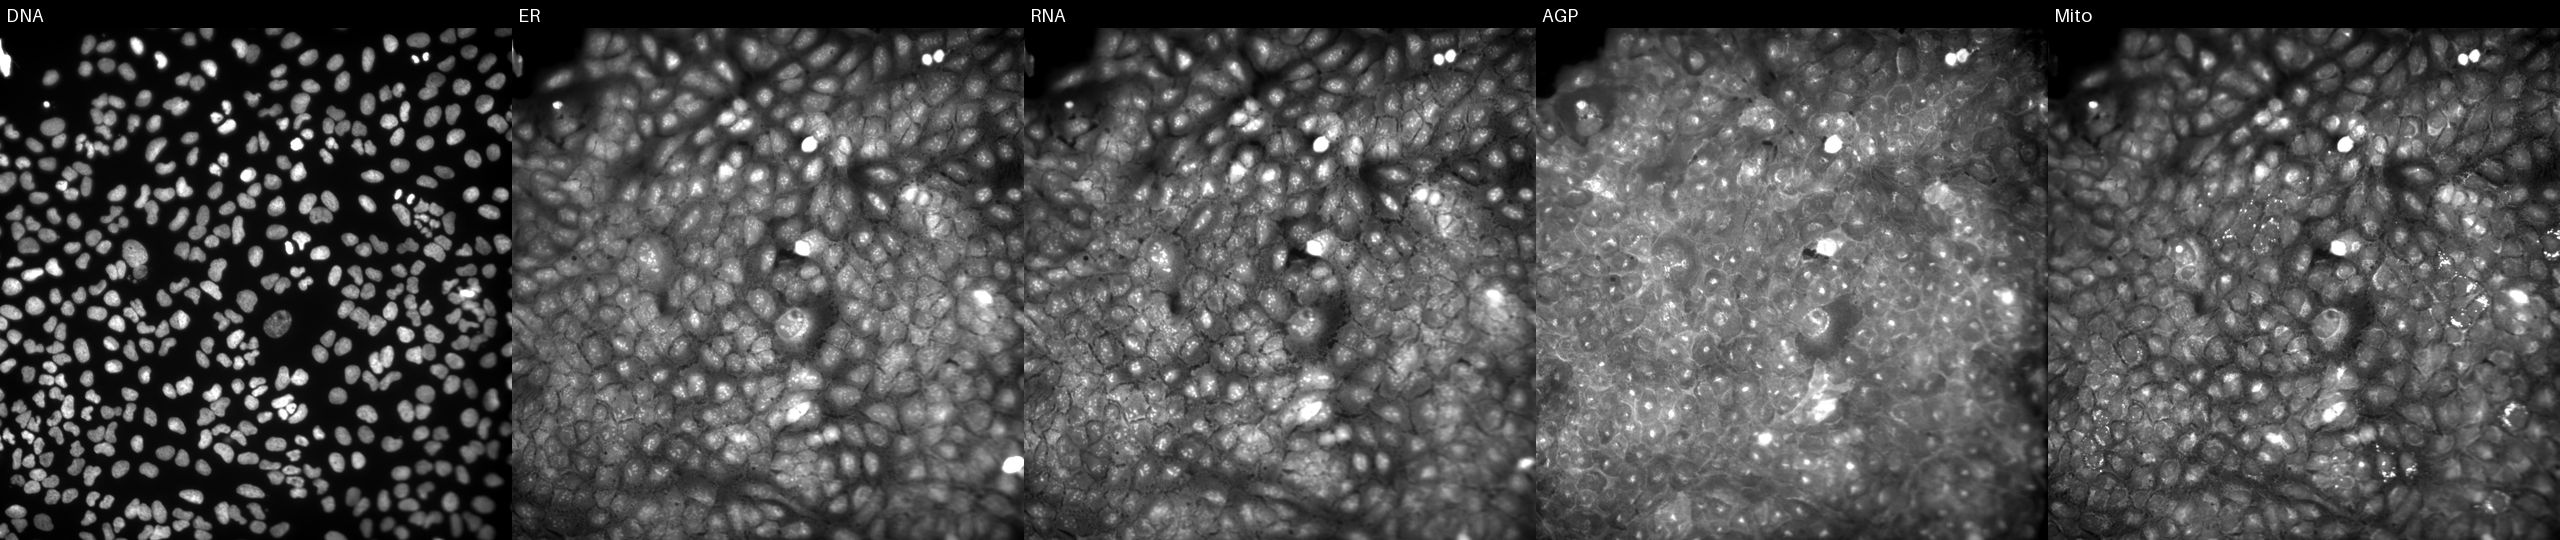
JUMP Cell Painting — COMPOUND plate. U2OS cells exposed to a small-molecule compound. Panels show, left to right, Hoechst 33342, concanavalin A, SYTO 14, phalloidin and WGA, MitoTracker. Source 9, plate GR00003381, well AC46.